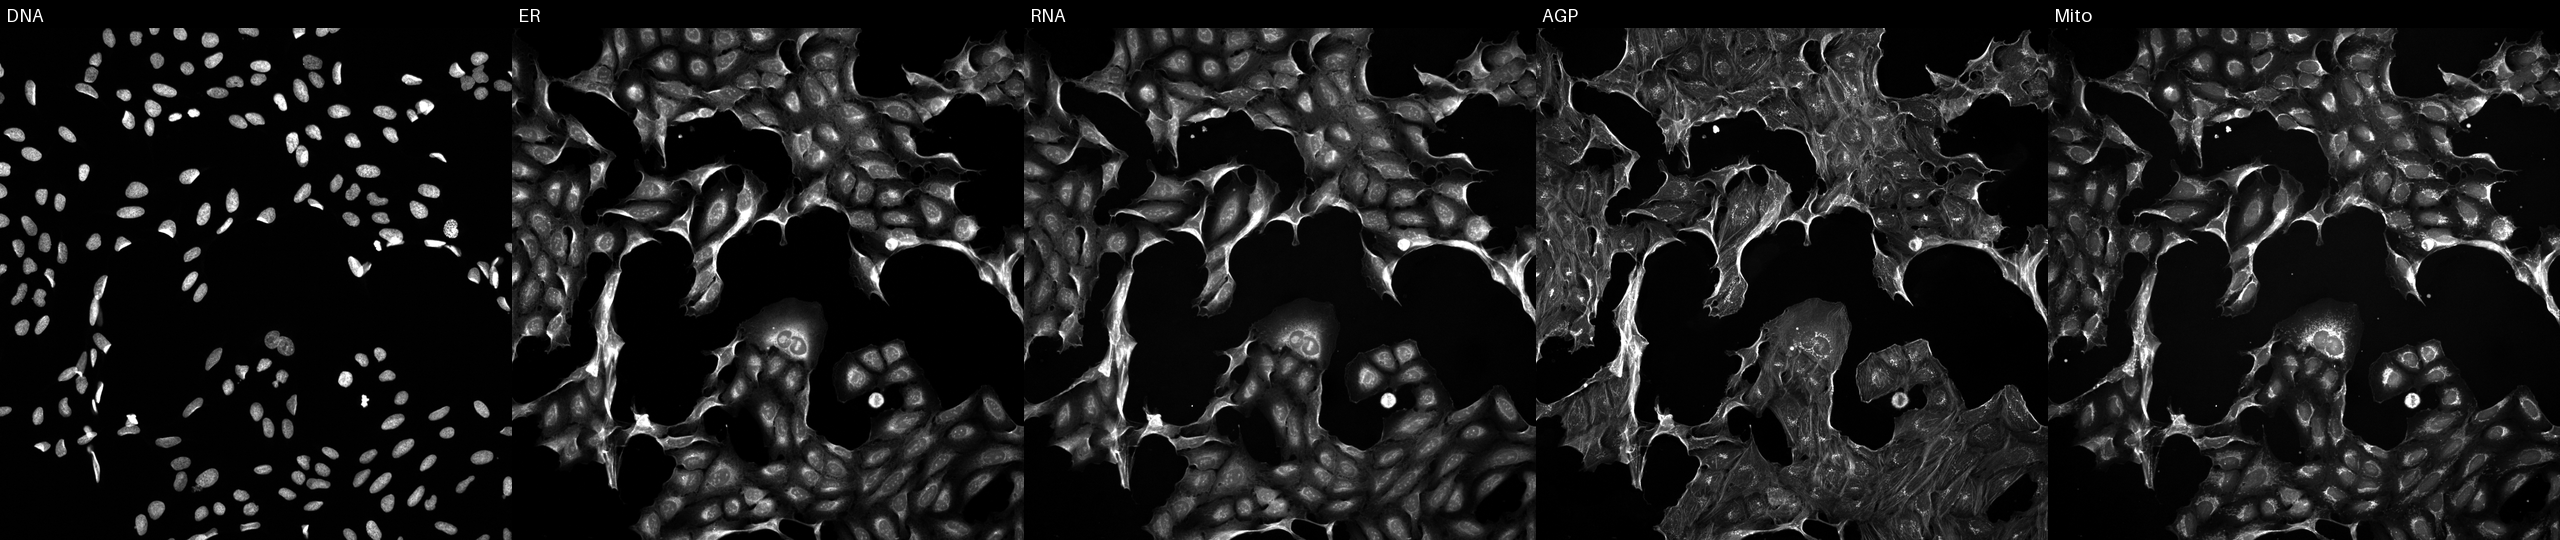
JUMP Cell Painting — TARGET2 plate. U2OS cells treated with DMSO vehicle only (negative control). From left to right: DNA, ER, RNA, AGP, and Mito.